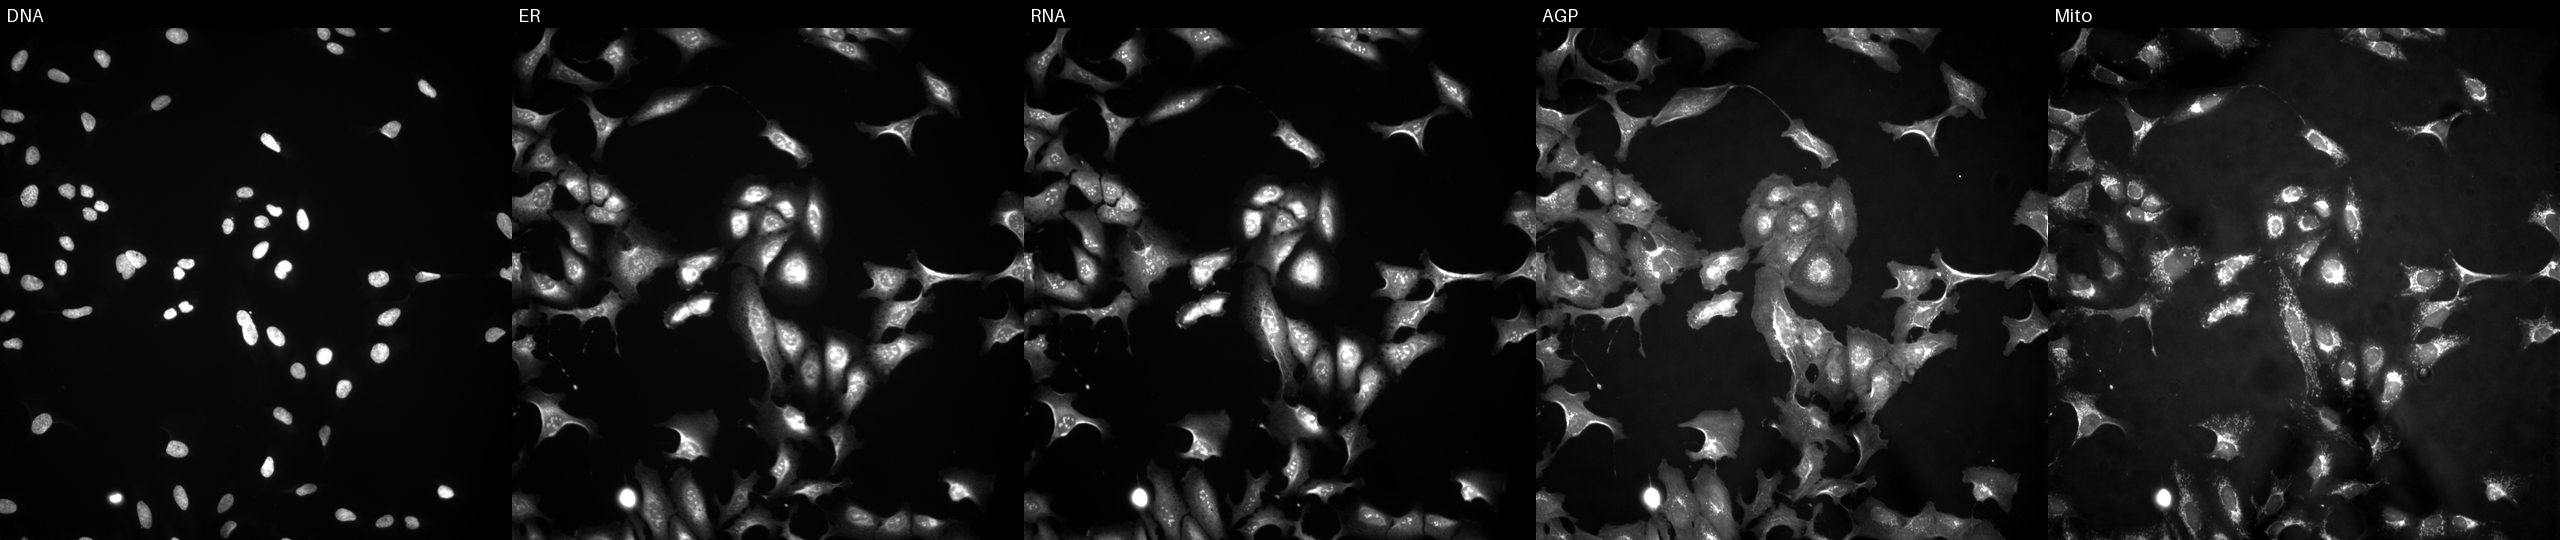
JUMP Cell Painting — ORF plate. U2OS cells transduced with an ORF construct for ZNF843 (JUMP id JCP2022_905021). The five panels, left to right, show Hoechst 33342, concanavalin A, SYTO 14, phalloidin and WGA, MitoTracker. Source 4, plate BR00121543, well L11.